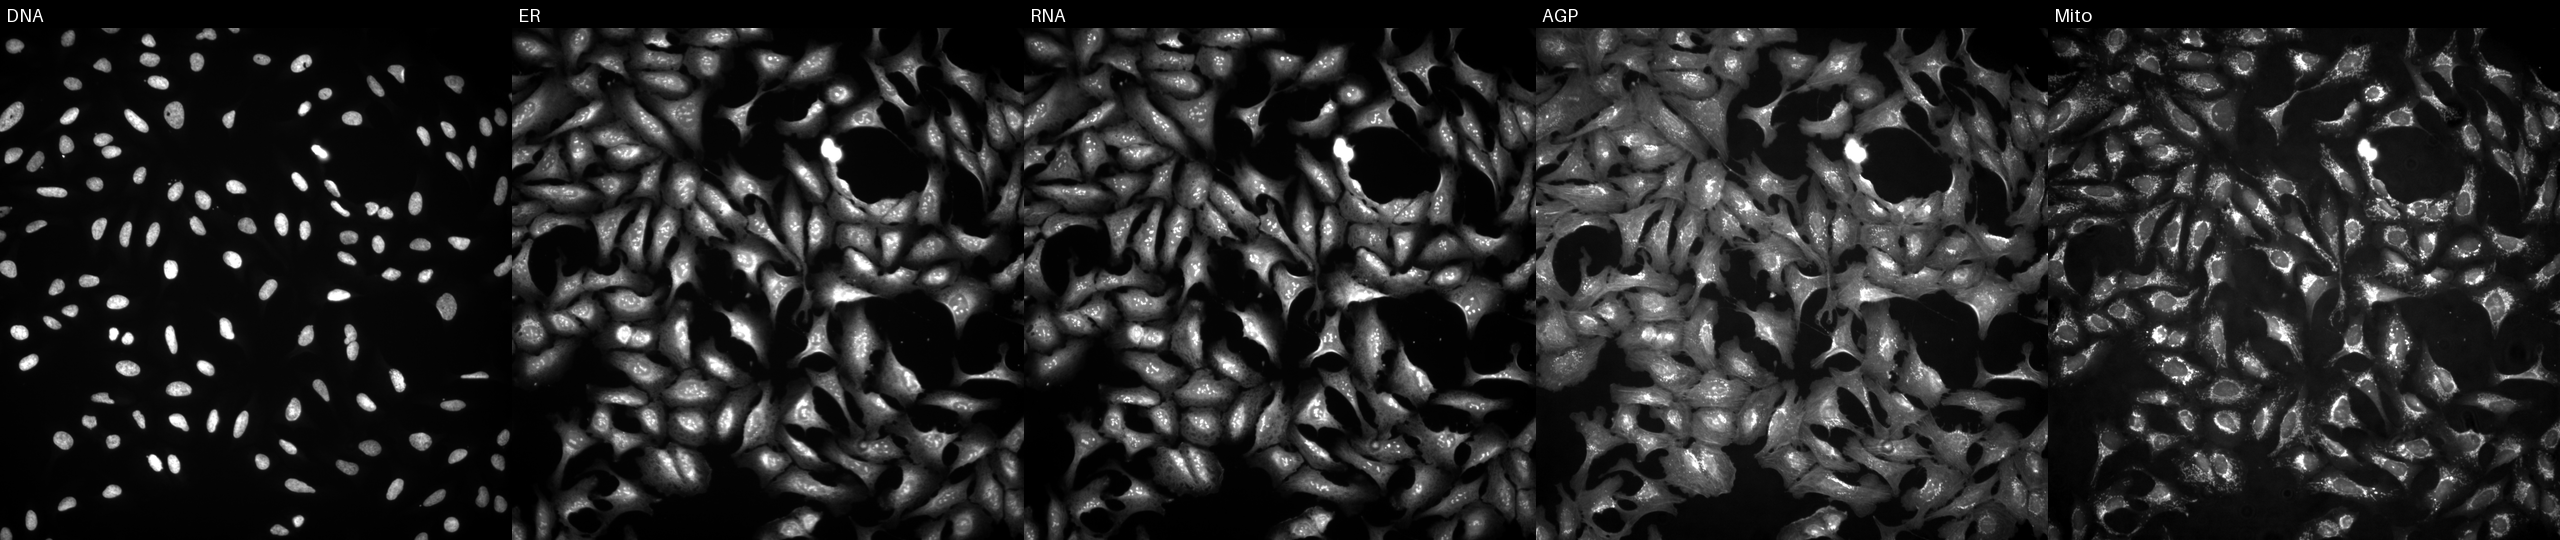
This image strip shows the five Cell Painting channels for a single field of U2OS cells transduced with an ORF construct for MTRES1. Panels show, left to right, DNA, ER, RNA, AGP, and Mito. Source 4, plate BR00124787, well N08.